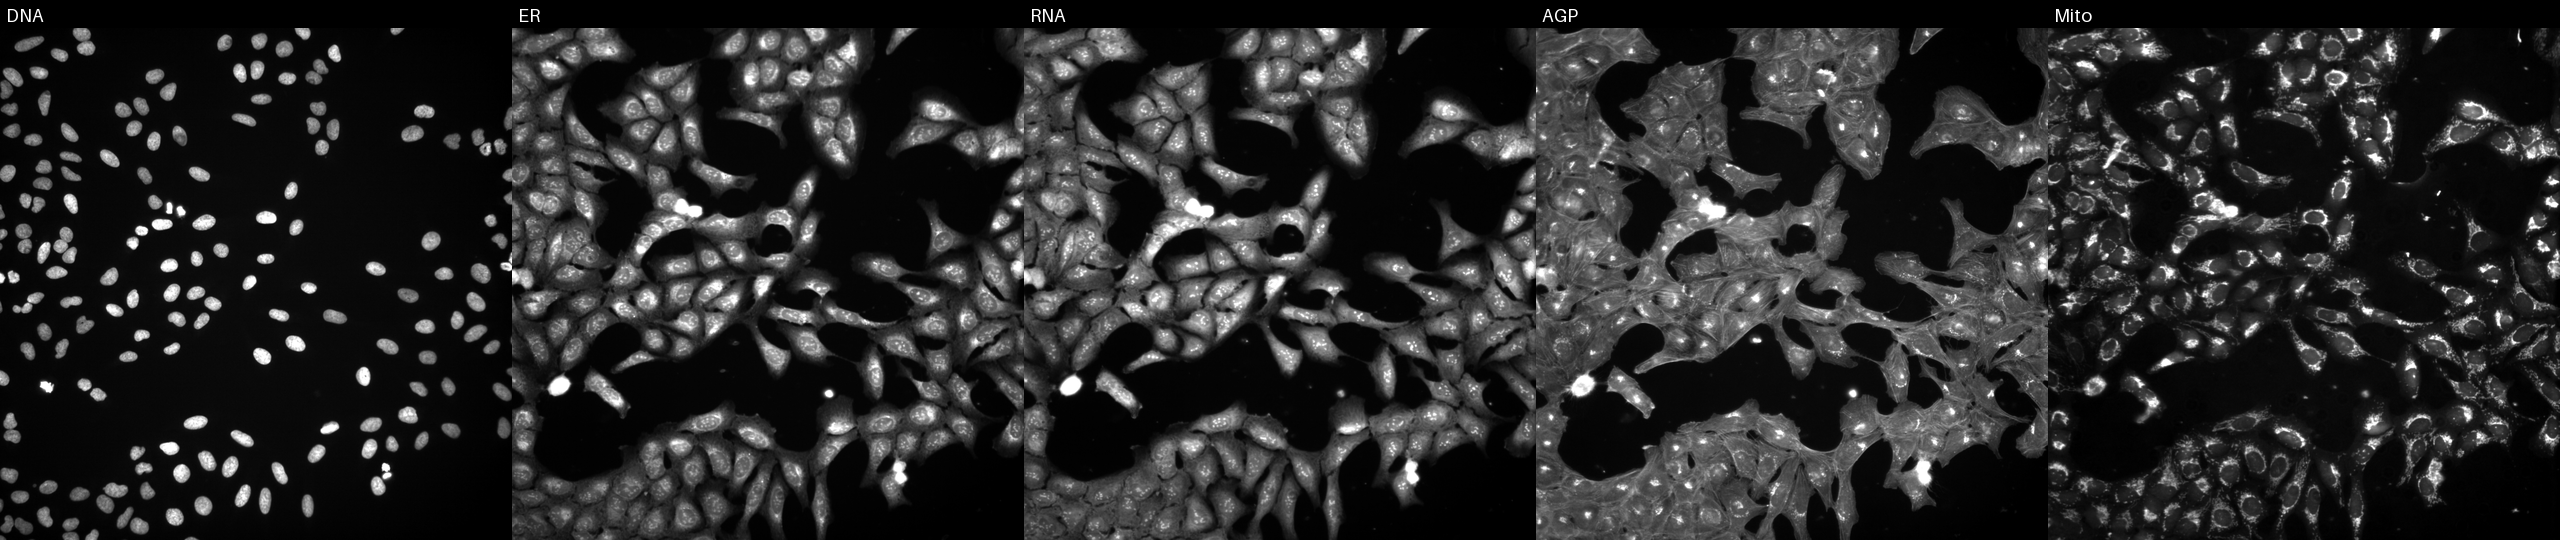
JUMP Cell Painting — COMPOUND plate. U2OS cells exposed to a small-molecule compound [SMILES: CC1(C)Cc2cccc(OCC(=O)Nc3cccnc3)c2O1] (JUMP id JCP2022_054670). The five panels, left to right, show DNA (nuclei); ER (endoplasmic reticulum); RNA (nucleoli and cytoplasmic RNA); AGP (actin cytoskeleton, Golgi, and plasma membrane); Mito (mitochondria). Source 3, plate BR5867b3, well L05.